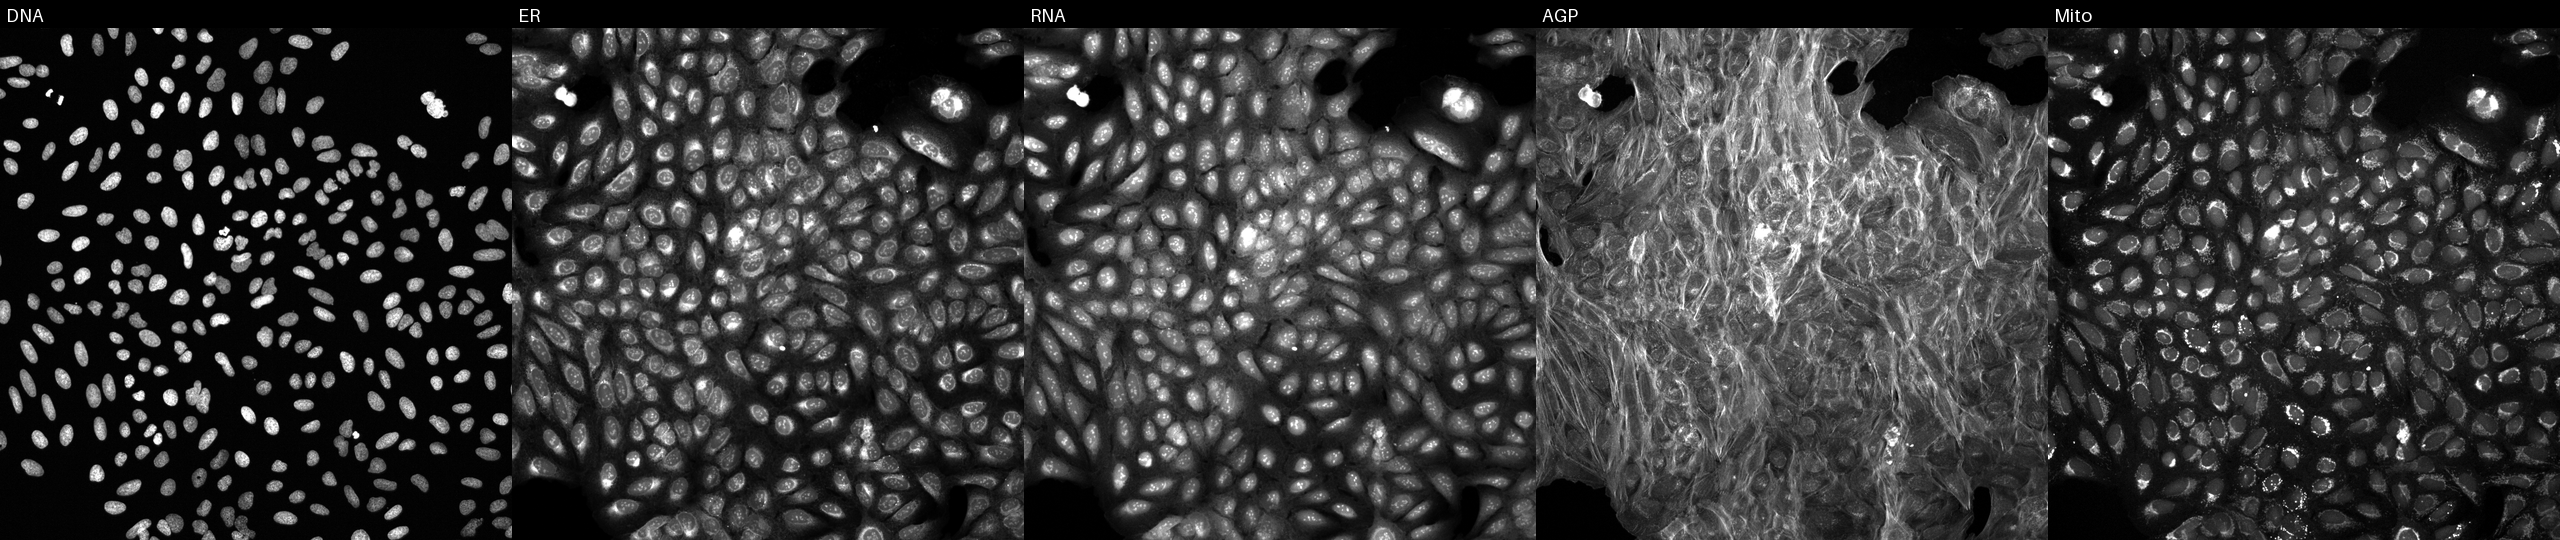
Five-channel Cell Painting image of U2OS cells treated with a small-molecule compound (InChIKey MCIYLVHSWZGVEW-UHFFFAOYSA-N). Channels (left→right): Hoechst 33342, concanavalin A, SYTO 14, phalloidin and WGA, MitoTracker. Source 6, plate 110000293082, well O09.